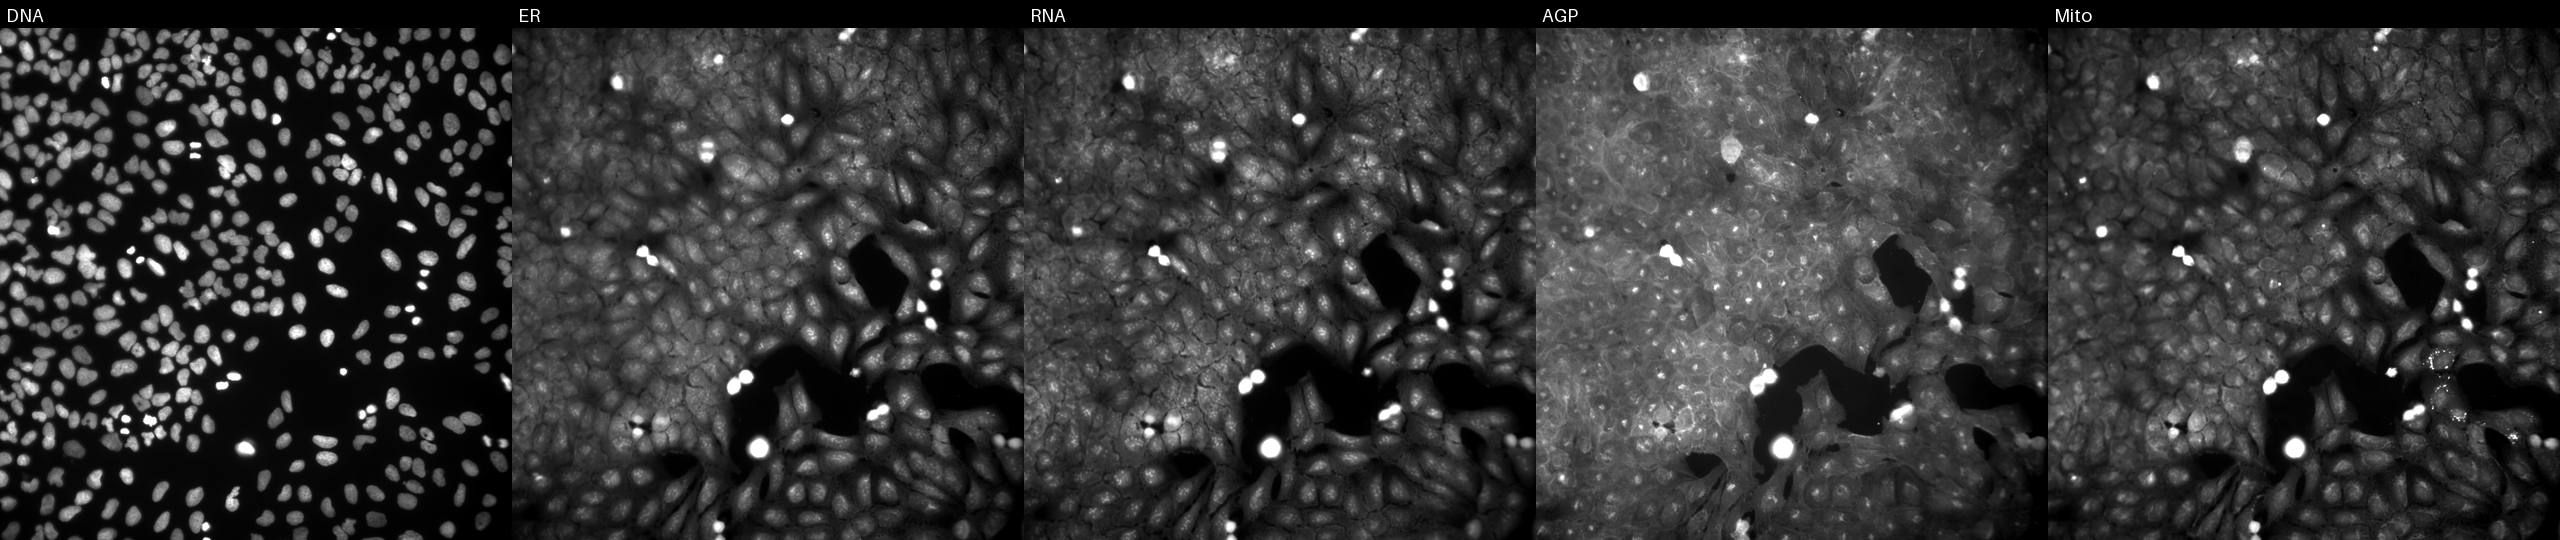
Panels show, left to right, DNA, ER, RNA, AGP, and Mito. U2OS osteosarcoma cells treated with DMSO vehicle only (negative control). Cell Painting assay, JUMP-CP dataset.